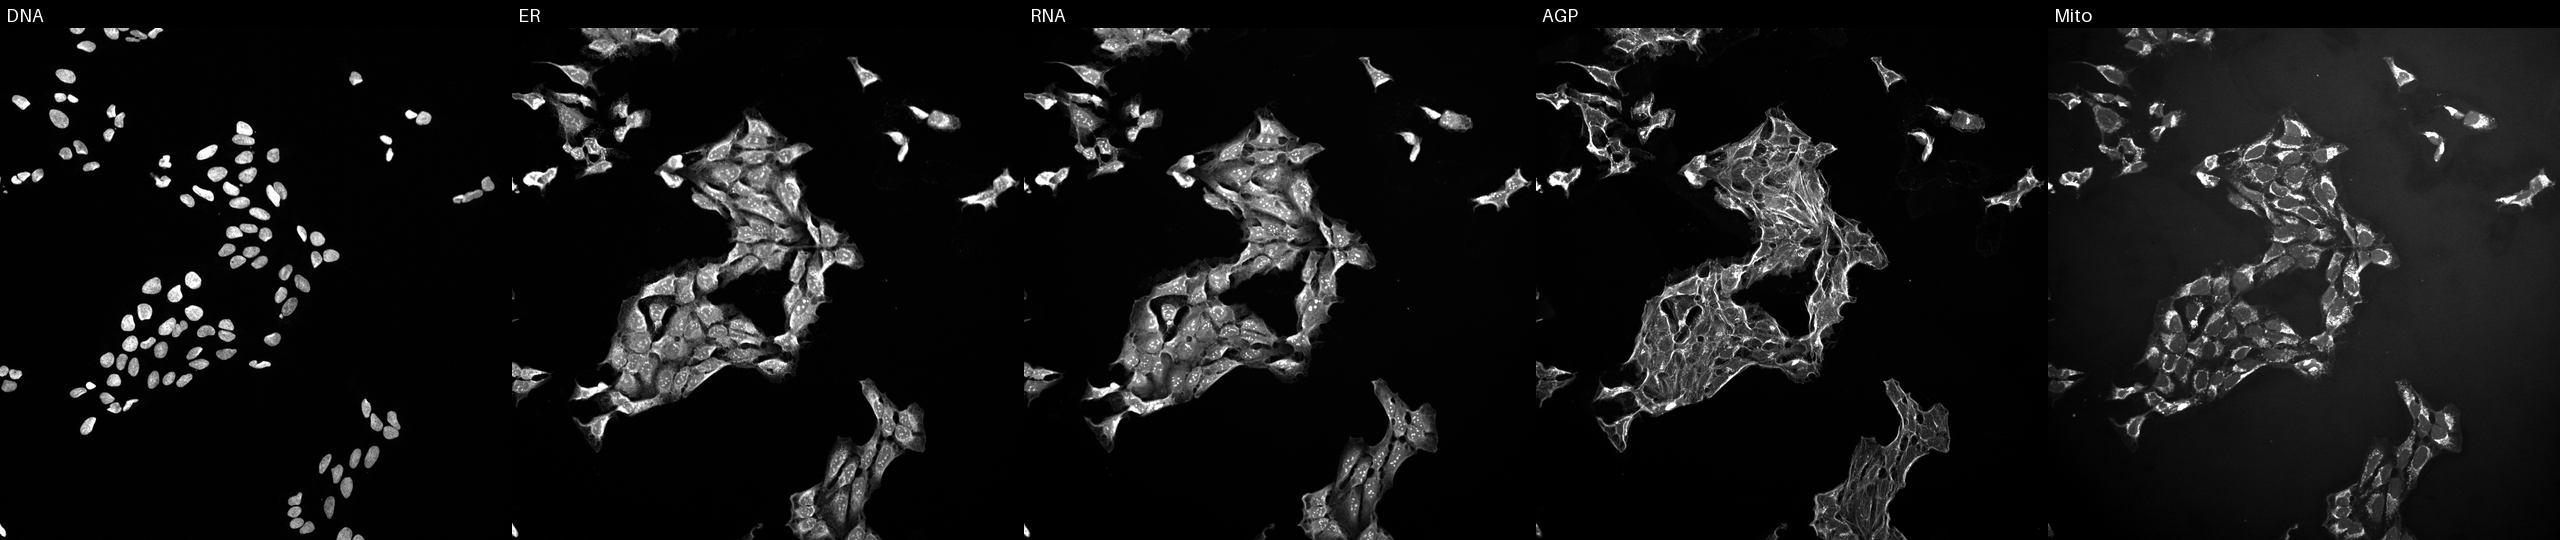
Five-channel Cell Painting image of U2OS cells treated with a small-molecule compound [SMILES: COc1ccc(N(C(=O)Oc2c(C)cccc2C)c2cc[nH]c(=Nc3ccc(N4CCN(C)CC4)cc3)n2)c(OC)c1] (JUMP id JCP2022_057971). From left to right: DNA (nuclei); ER (endoplasmic reticulum); RNA (nucleoli and cytoplasmic RNA); AGP (actin cytoskeleton, Golgi, and plasma membrane); Mito (mitochondria). Source 10, plate Dest210726-160150, well K01.